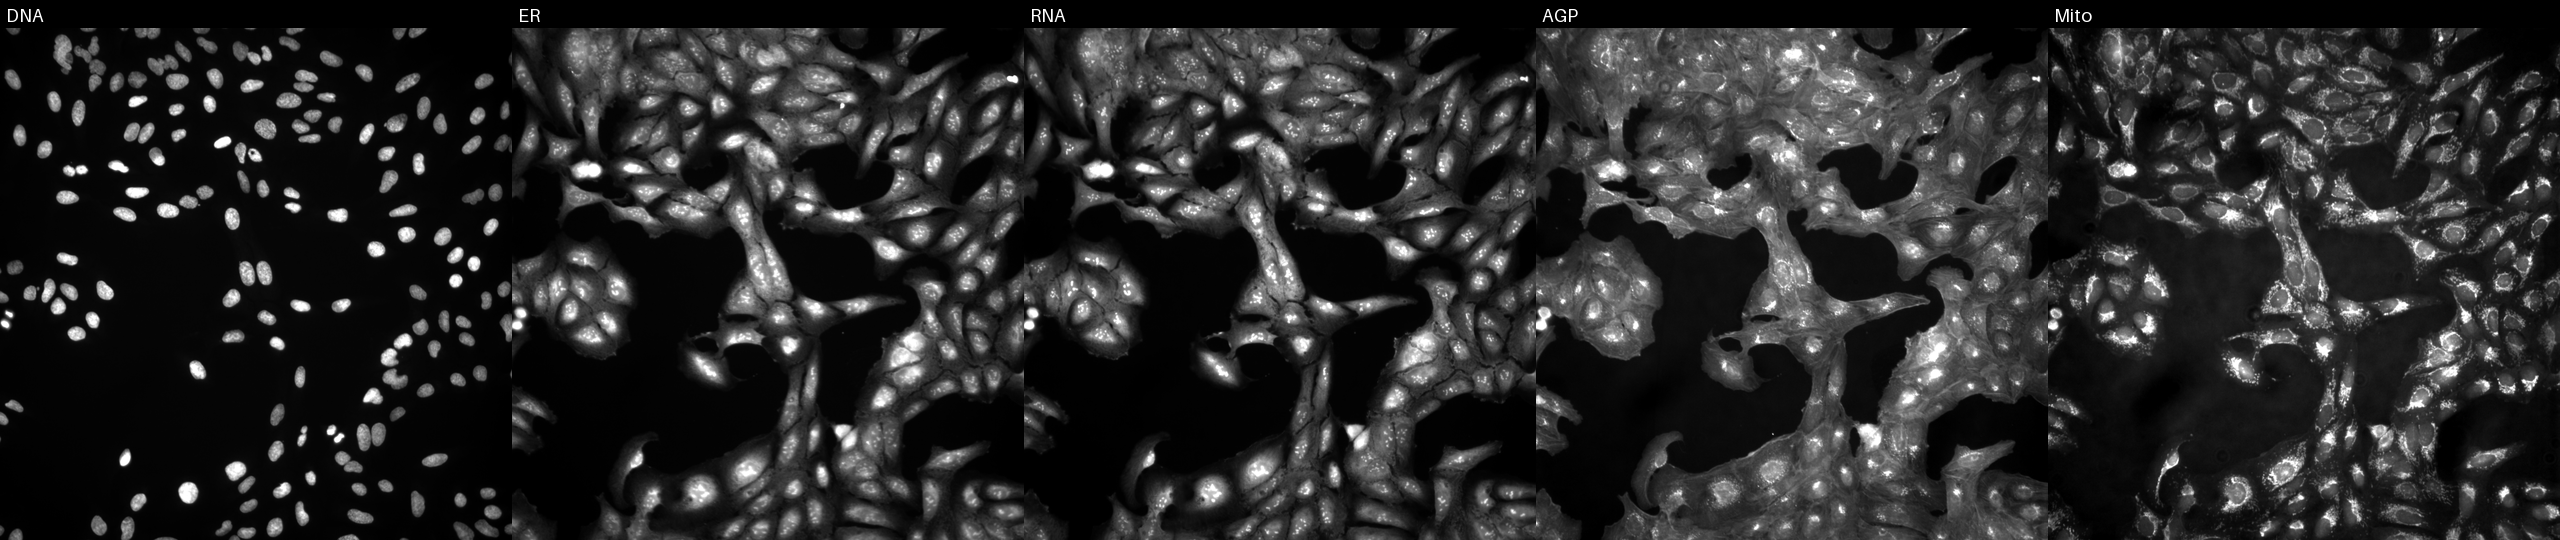
This image strip shows the five Cell Painting channels for a single field of U2OS cells in an empty control well (no perturbation) (JUMP id JCP2022_999999). From left to right: Hoechst 33342, concanavalin A, SYTO 14, phalloidin and WGA, MitoTracker. Source 4, plate BR00123946, well M09.